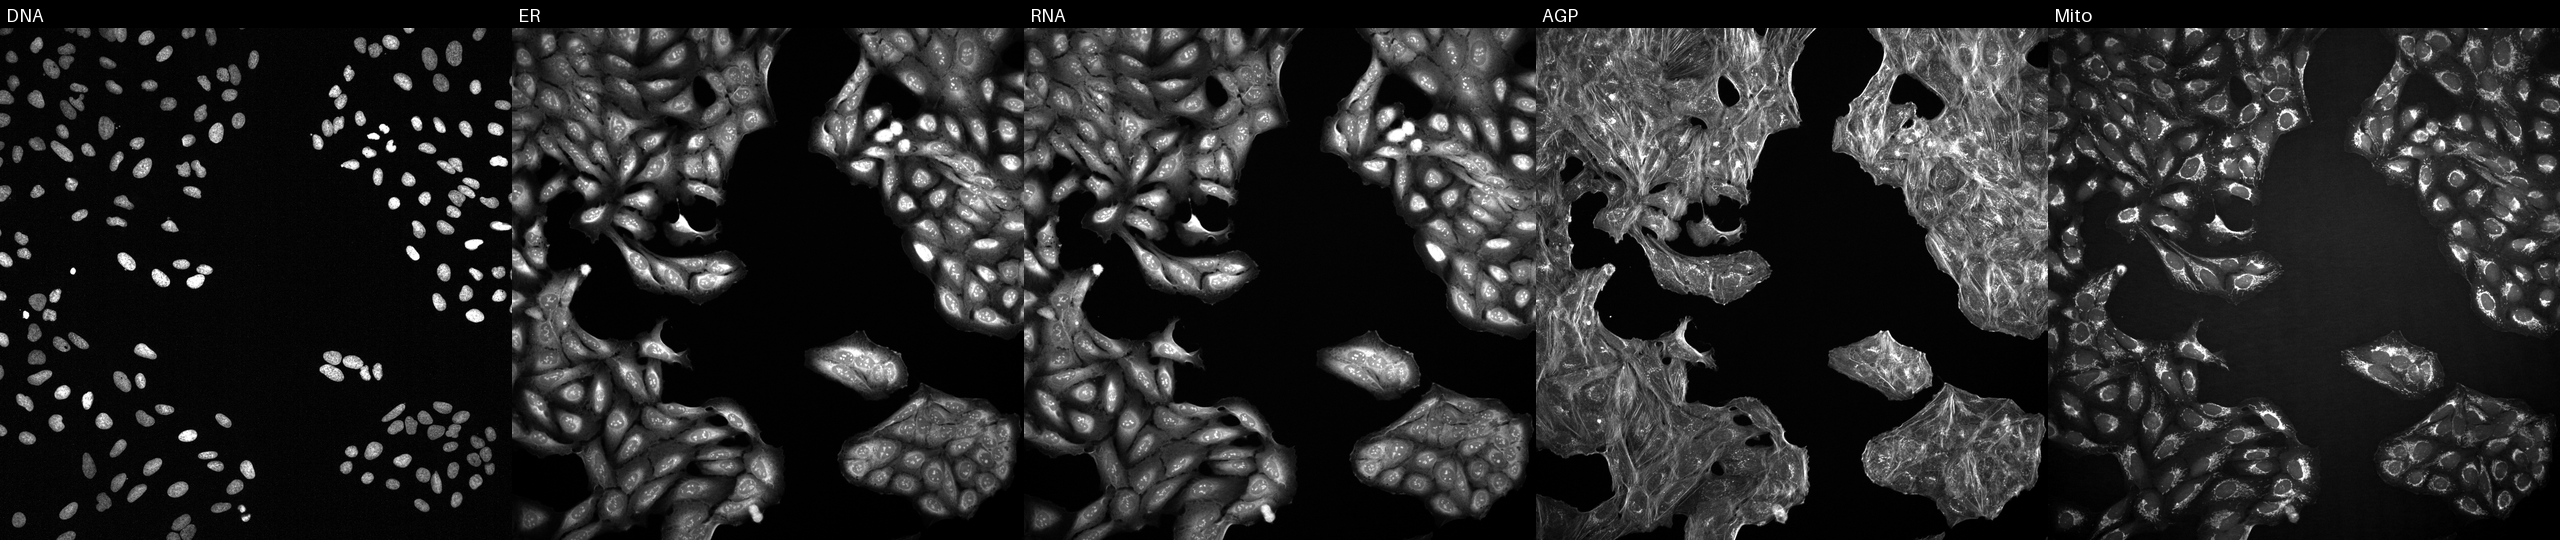
Five-channel Cell Painting image of U2OS cells with an unidentified perturbation (not annotated in JUMP metadata). Panels show, left to right, DNA (nuclei); ER (endoplasmic reticulum); RNA (nucleoli and cytoplasmic RNA); AGP (actin cytoskeleton, Golgi, and plasma membrane); Mito (mitochondria).